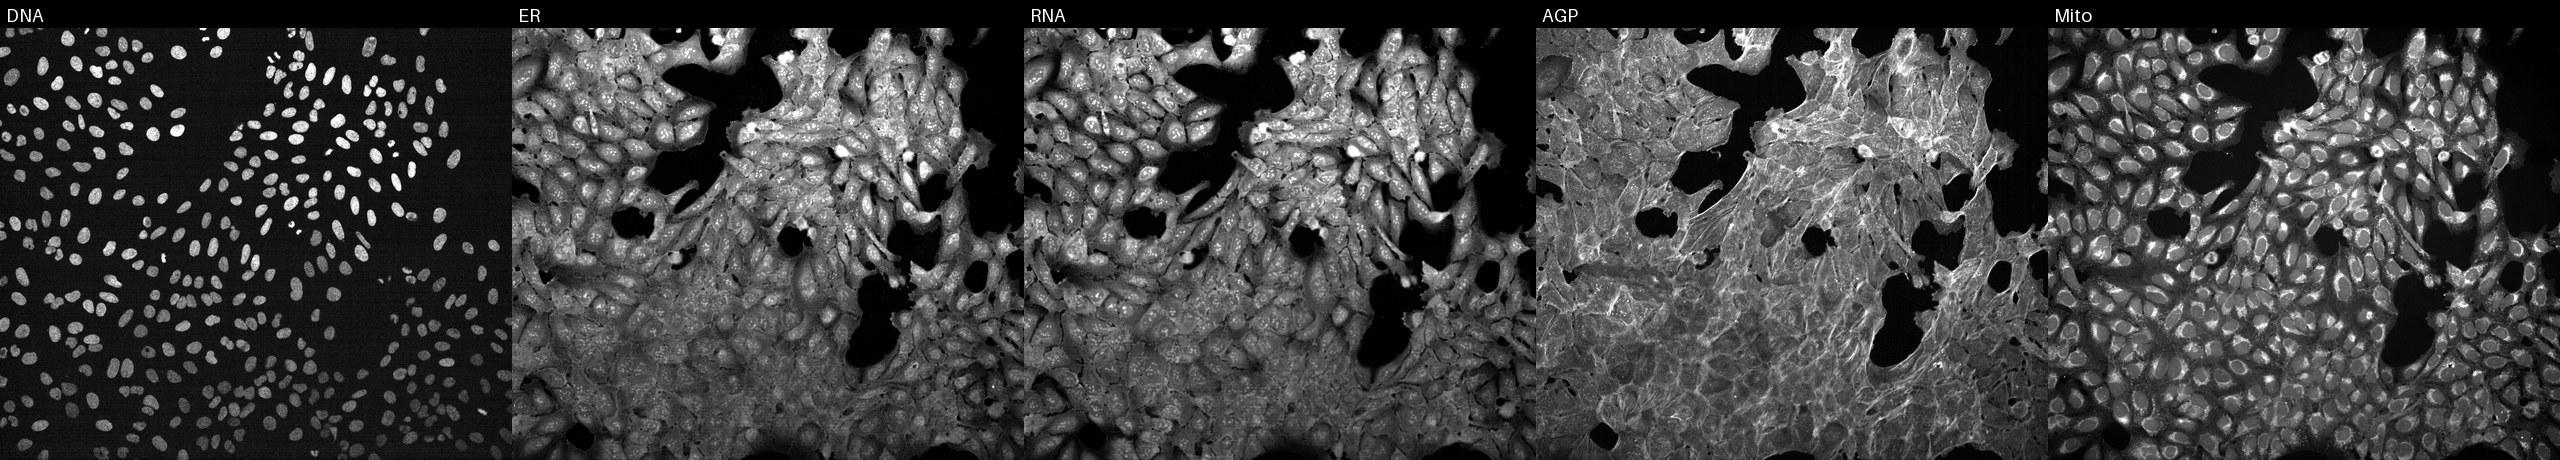
JUMP Cell Painting — TARGET2 plate. U2OS cells treated with a small-molecule compound (InChIKey NQDJXKOVJZTUJA-UHFFFAOYSA-N). Channels (left→right): DNA (nuclei); ER (endoplasmic reticulum); RNA (nucleoli and cytoplasmic RNA); AGP (actin cytoskeleton, Golgi, and plasma membrane); Mito (mitochondria).